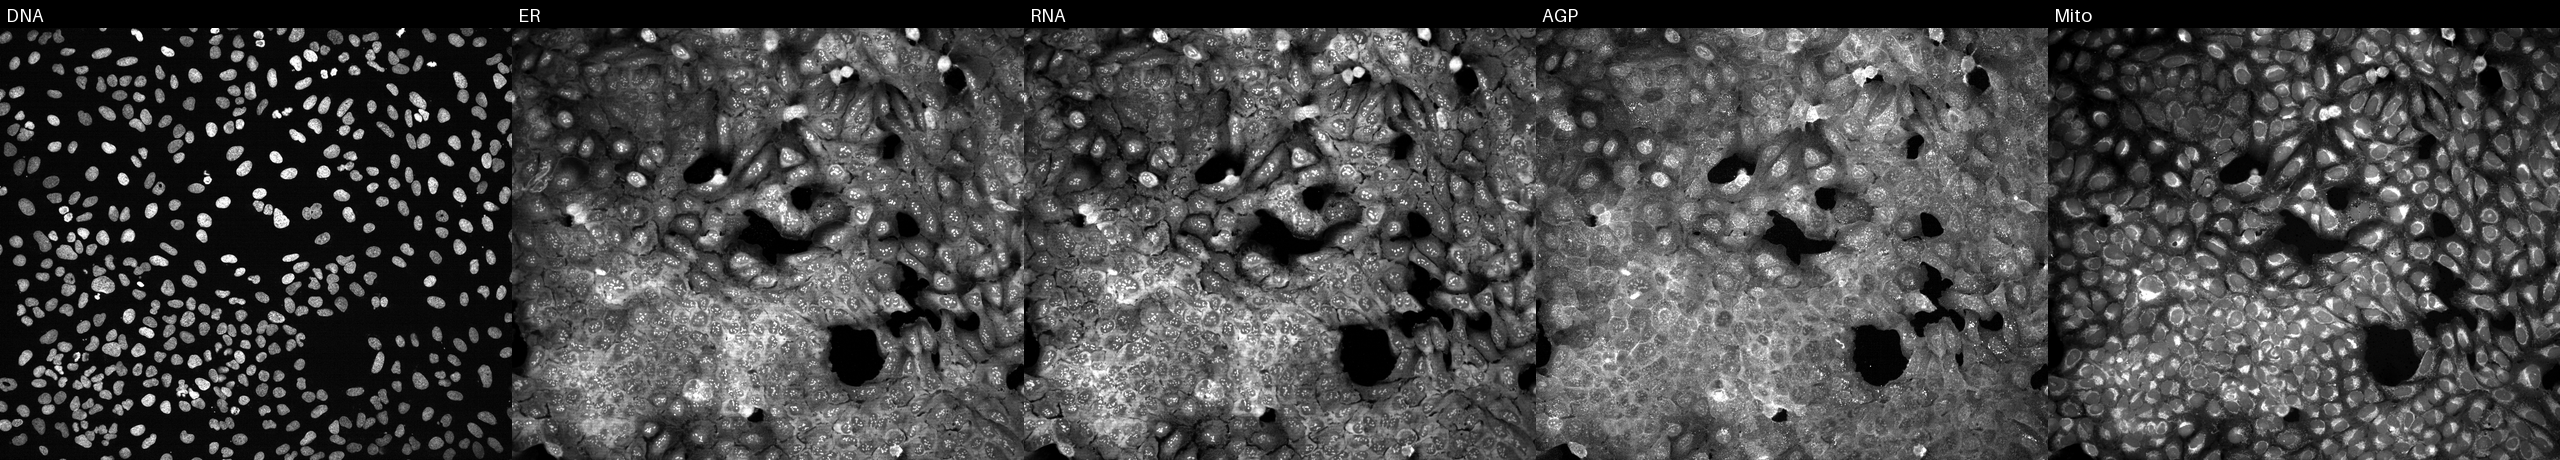
Five-channel Cell Painting image of U2OS cells CRISPR-edited to disrupt RSC1A1 (JUMP id JCP2022_806134). From left to right: Hoechst 33342, concanavalin A, SYTO 14, phalloidin and WGA, MitoTracker. Source 13, plate CP-CC9-R5-01, well N15.